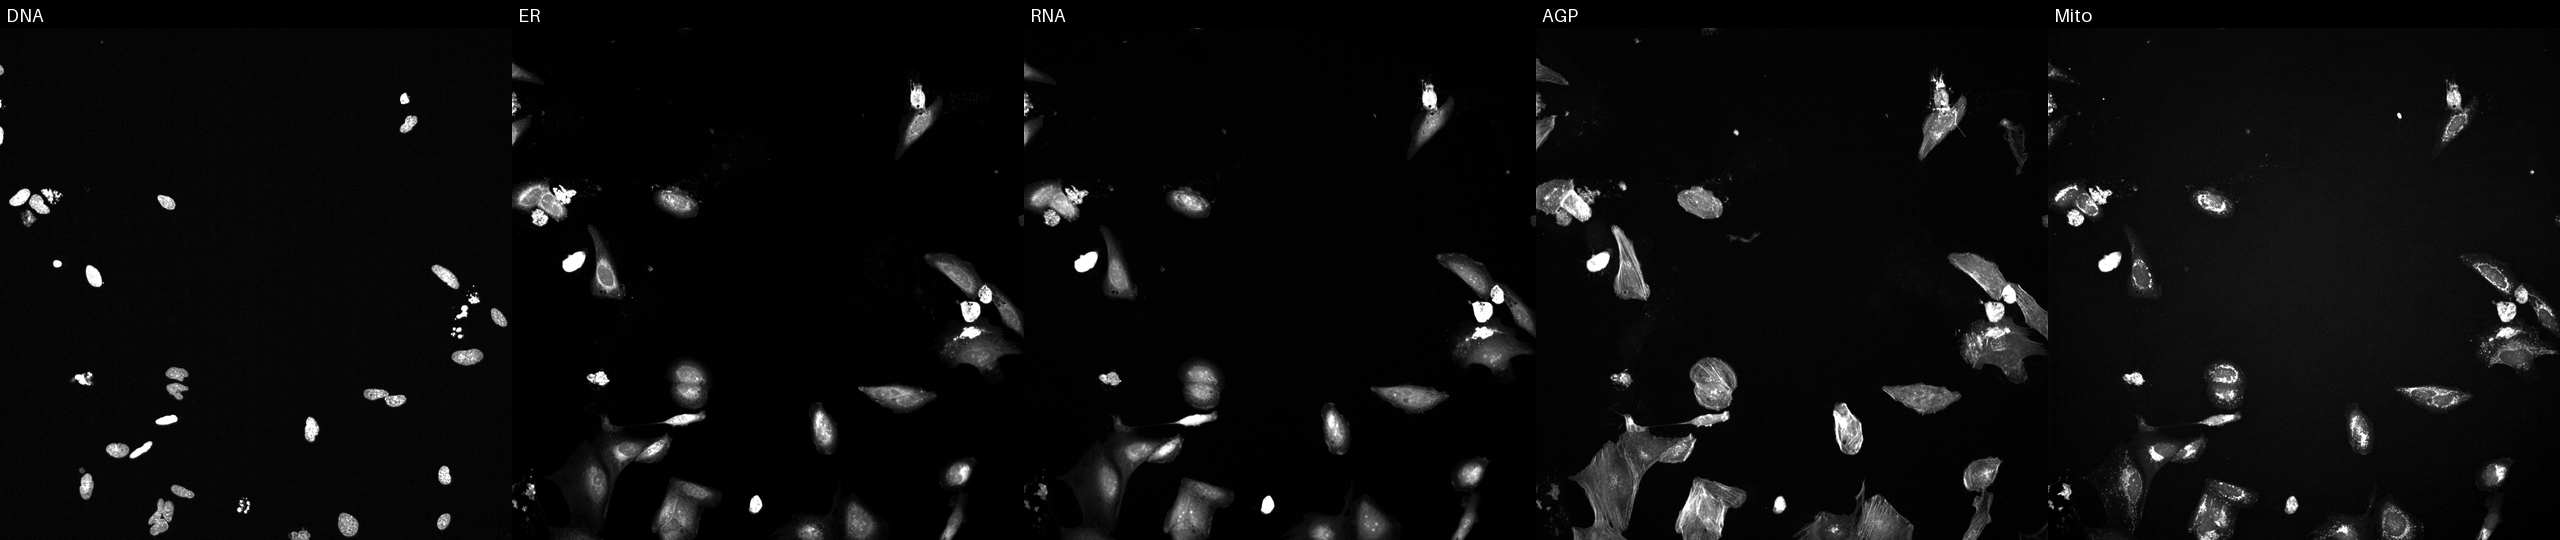
This image strip shows the five Cell Painting channels for a single field of U2OS cells perturbed with a small-molecule compound (InChIKey AYCPARAPKDAOEN-UHFFFAOYSA-N) (JUMP id JCP2022_004587). From left to right: DNA, ER, RNA, AGP, and Mito.